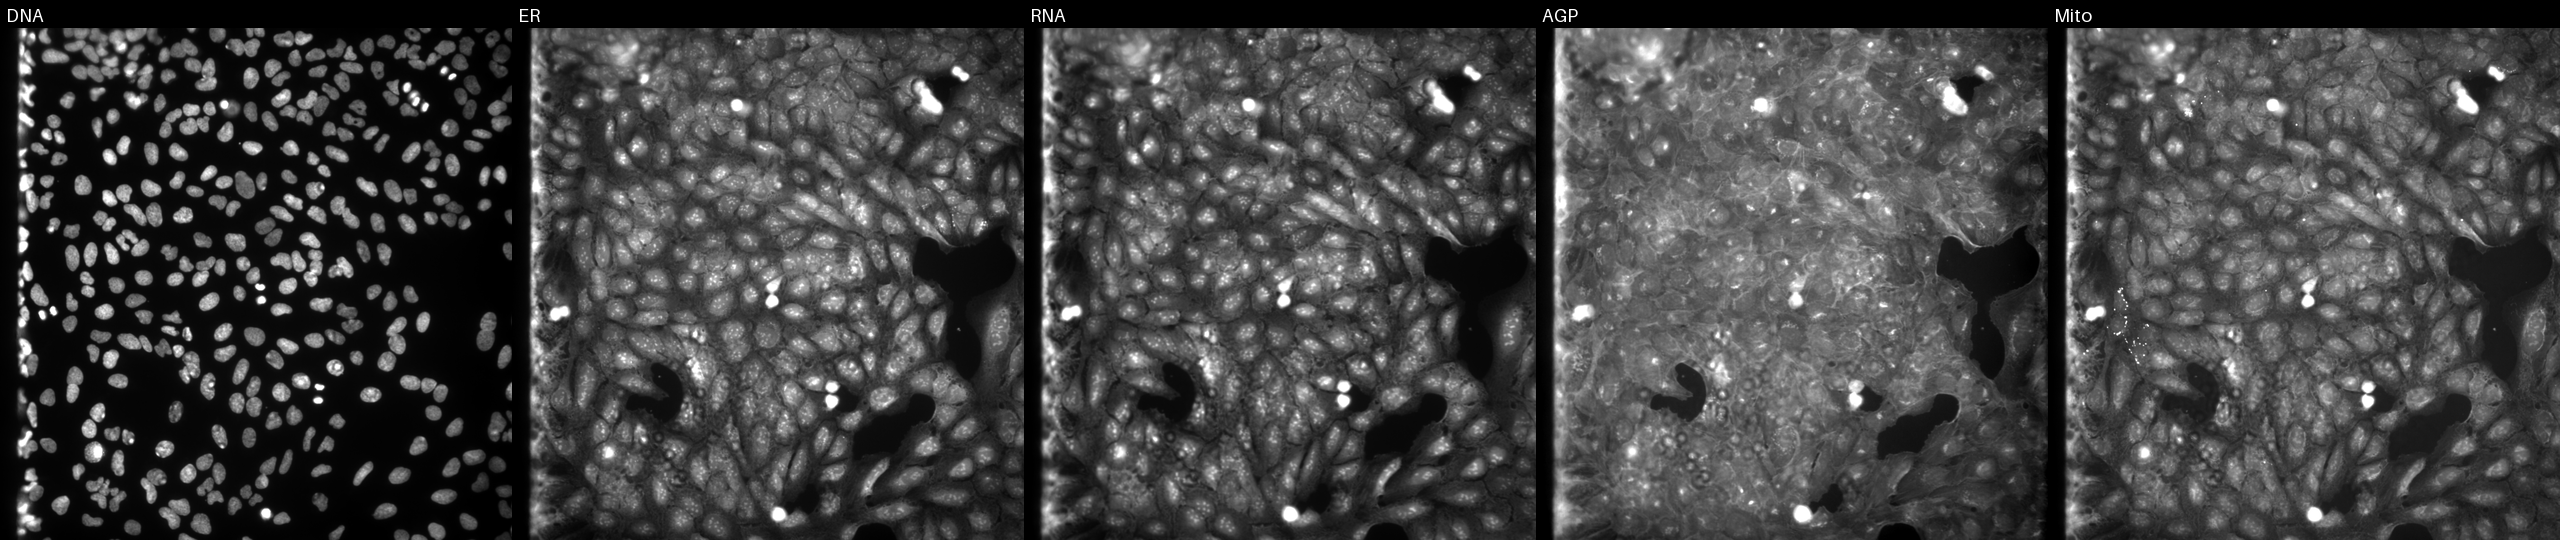
Five-channel Cell Painting image of U2OS cells perturbed with a small-molecule compound (JUMP id JCP2022_103830). From left to right: DNA (nuclei); ER (endoplasmic reticulum); RNA (nucleoli and cytoplasmic RNA); AGP (actin cytoskeleton, Golgi, and plasma membrane); Mito (mitochondria).